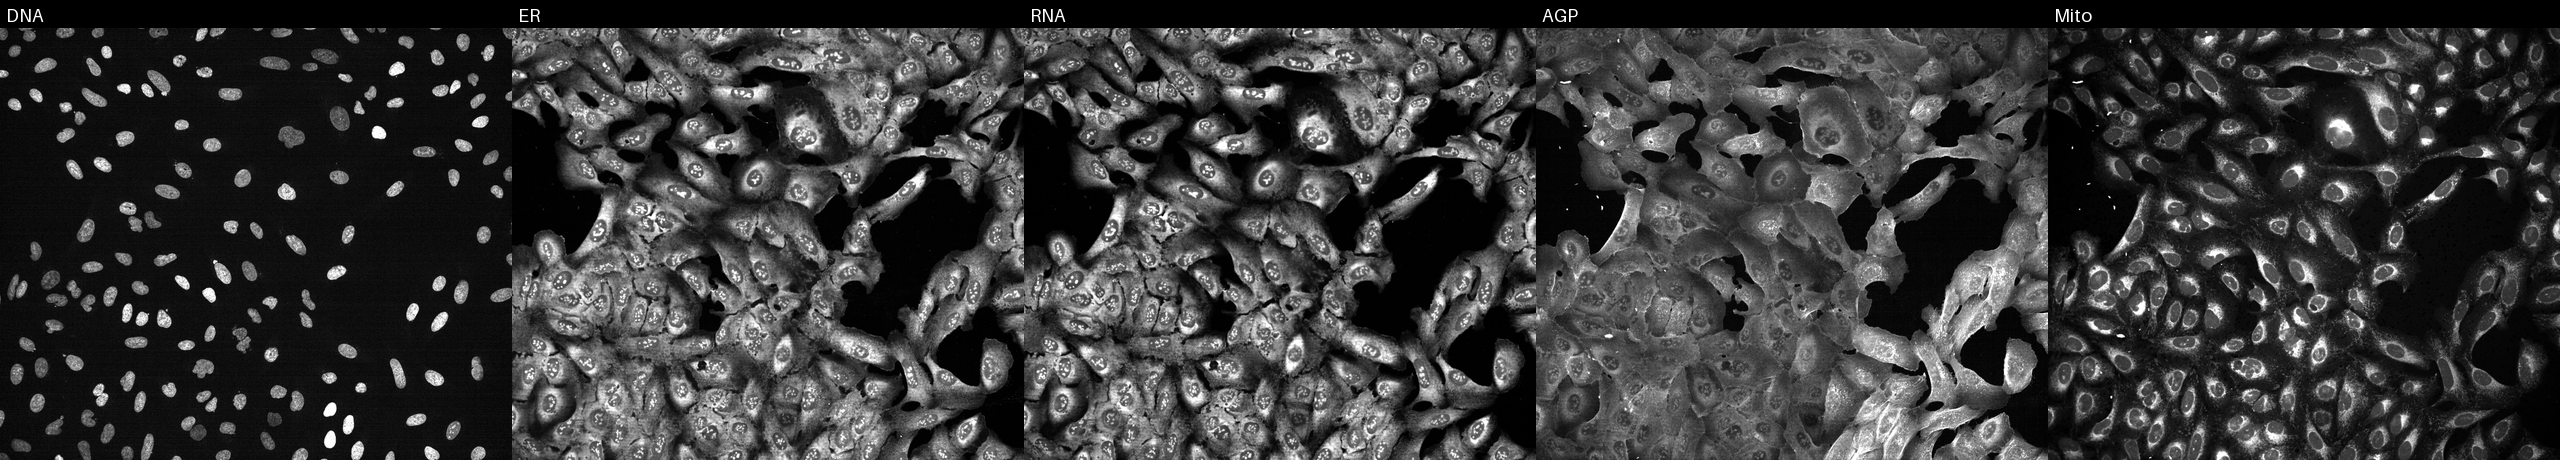
This image strip shows the five Cell Painting channels for a single field of U2OS cells following CRISPR knockout of CMAS (JUMP id JCP2022_801401). Panels show, left to right, Hoechst 33342, concanavalin A, SYTO 14, phalloidin and WGA, MitoTracker.